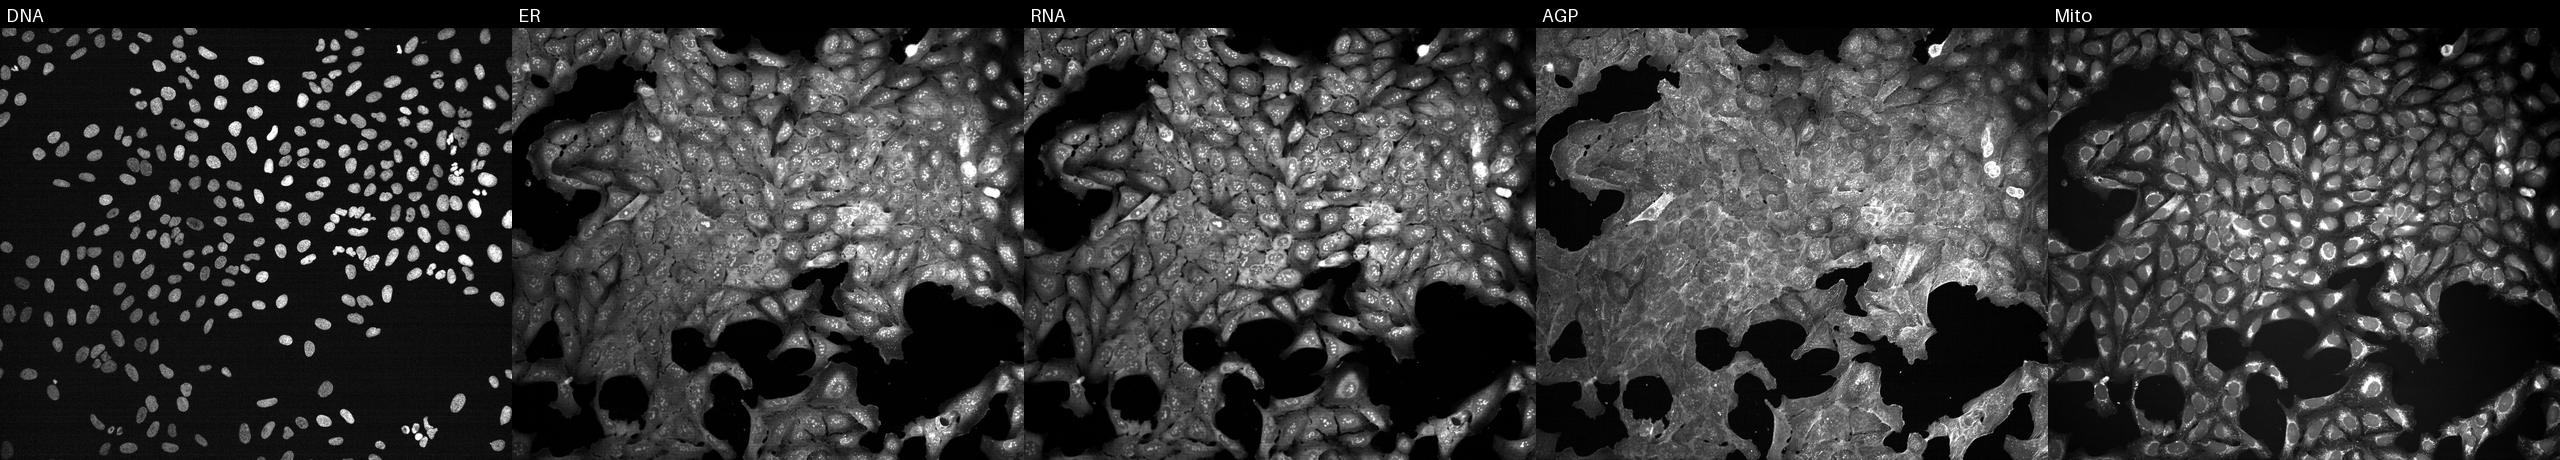
High-content fluorescence microscopy (Cell Painting). Cell line: U2OS. Perturbation: treated with a small-molecule compound (InChIKey GUUGZPSUOTWOMD-UHFFFAOYSA-N) [SMILES: Oc1ccc(C(O)O)[nH]1]. Channels (left→right): DNA (nuclei); ER (endoplasmic reticulum); RNA (nucleoli and cytoplasmic RNA); AGP (actin cytoskeleton, Golgi, and plasma membrane); Mito (mitochondria).